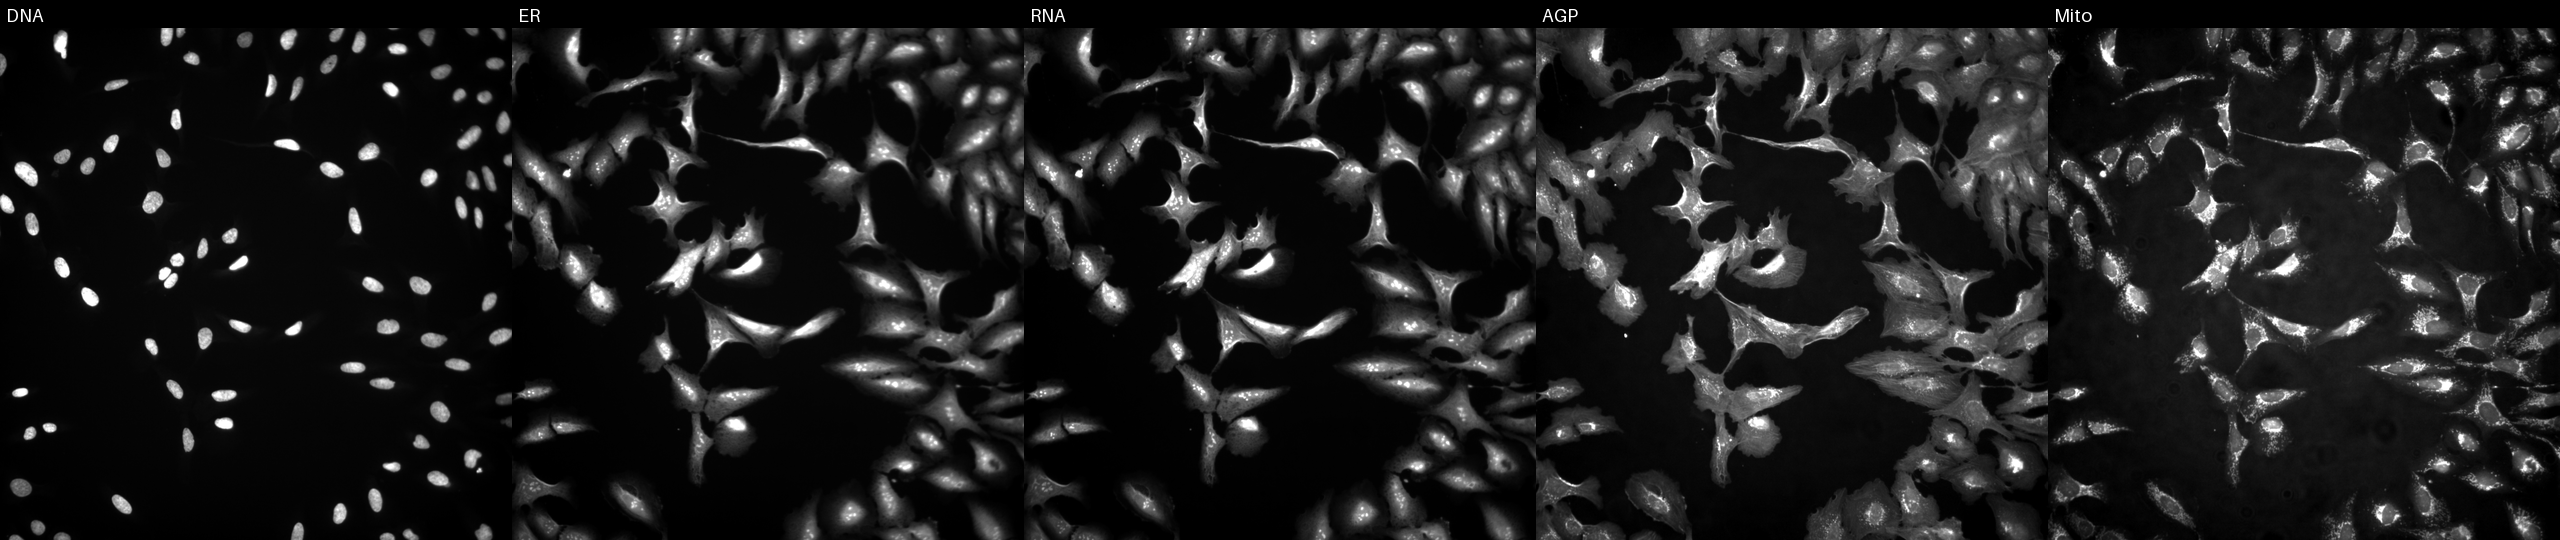
Panels show, left to right, DNA (nuclei); ER (endoplasmic reticulum); RNA (nucleoli and cytoplasmic RNA); AGP (actin cytoskeleton, Golgi, and plasma membrane); Mito (mitochondria). U2OS osteosarcoma cells overexpressing EHMT2 via ORF transduction. Cell Painting assay, JUMP-CP dataset. Source 4, plate BR00117035, well C01.